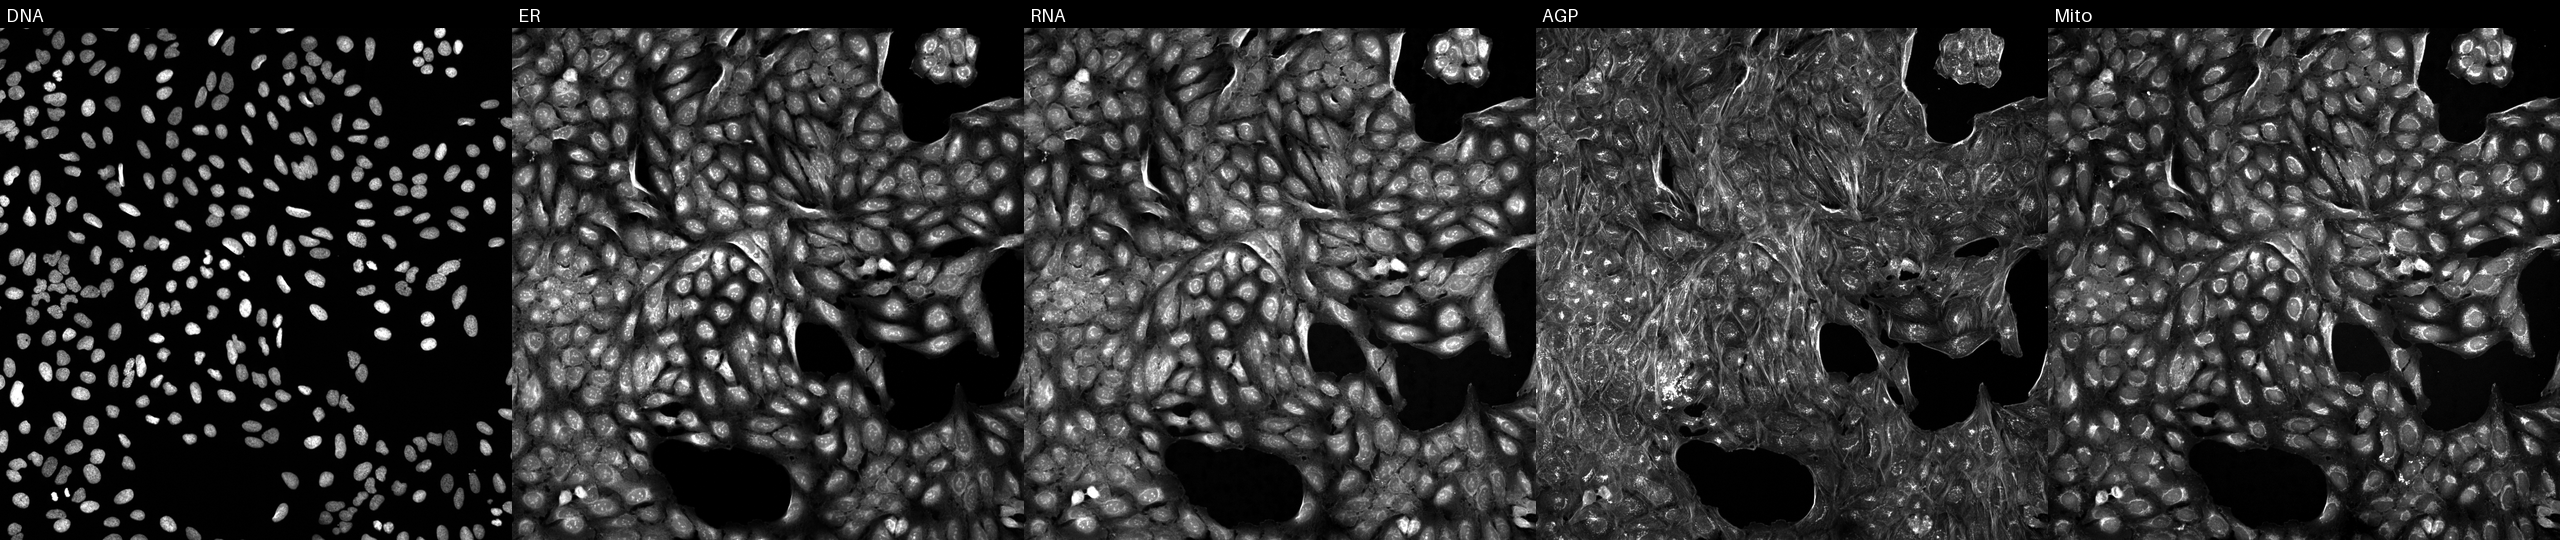
JUMP Cell Painting — COMPOUND plate. U2OS cells treated with a small-molecule compound (InChIKey QLKOWNOCYDKWKB-UHFFFAOYSA-N). From left to right: DNA (nuclei); ER (endoplasmic reticulum); RNA (nucleoli and cytoplasmic RNA); AGP (actin cytoskeleton, Golgi, and plasma membrane); Mito (mitochondria).